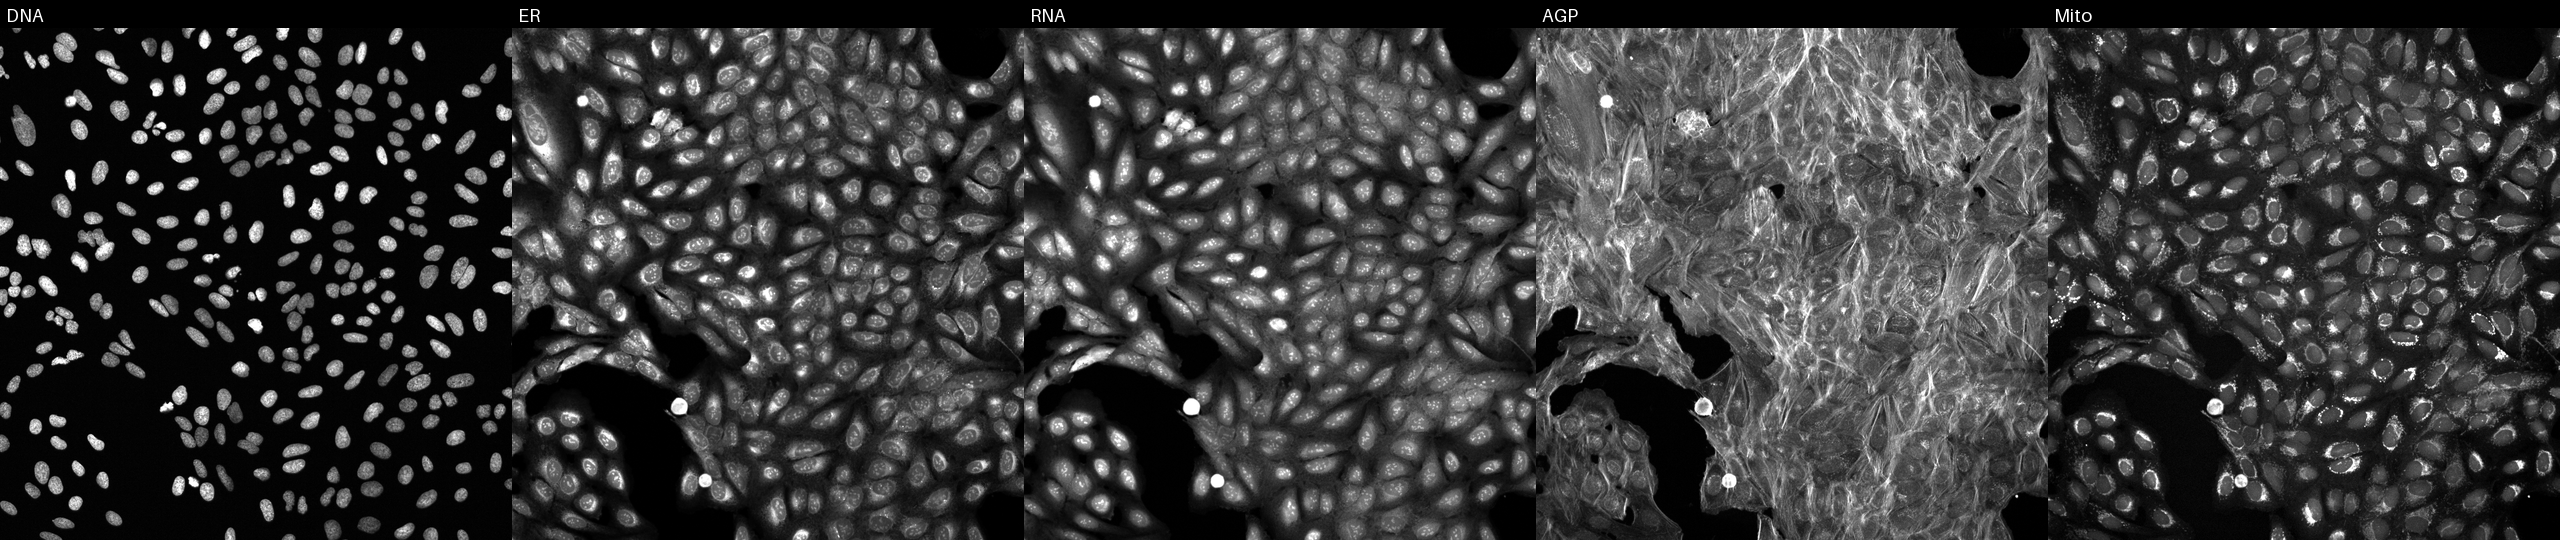
This image strip shows the five Cell Painting channels for a single field of U2OS cells exposed to a small-molecule compound (JUMP id JCP2022_007419). From left to right: Hoechst 33342, concanavalin A, SYTO 14, phalloidin and WGA, MitoTracker. Source 6, plate 110000293093, well F03.